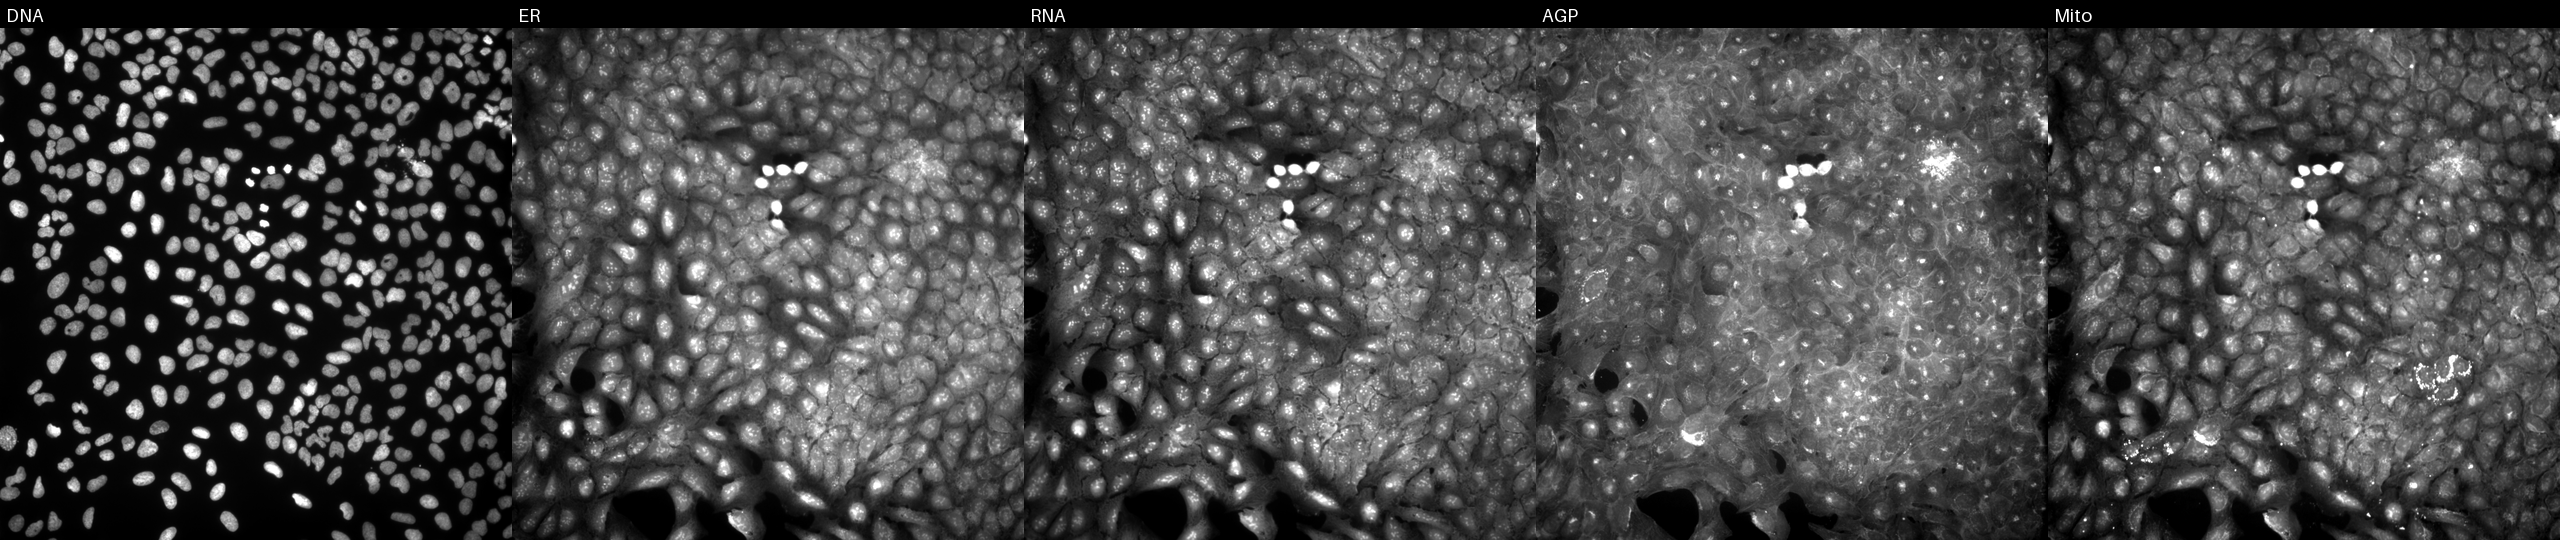
Panels show, left to right, Hoechst 33342, concanavalin A, SYTO 14, phalloidin and WGA, MitoTracker. U2OS osteosarcoma cells exposed to the positive-control compound aloxistatin (JUMP id JCP2022_085227). Cell Painting assay, JUMP-CP dataset.